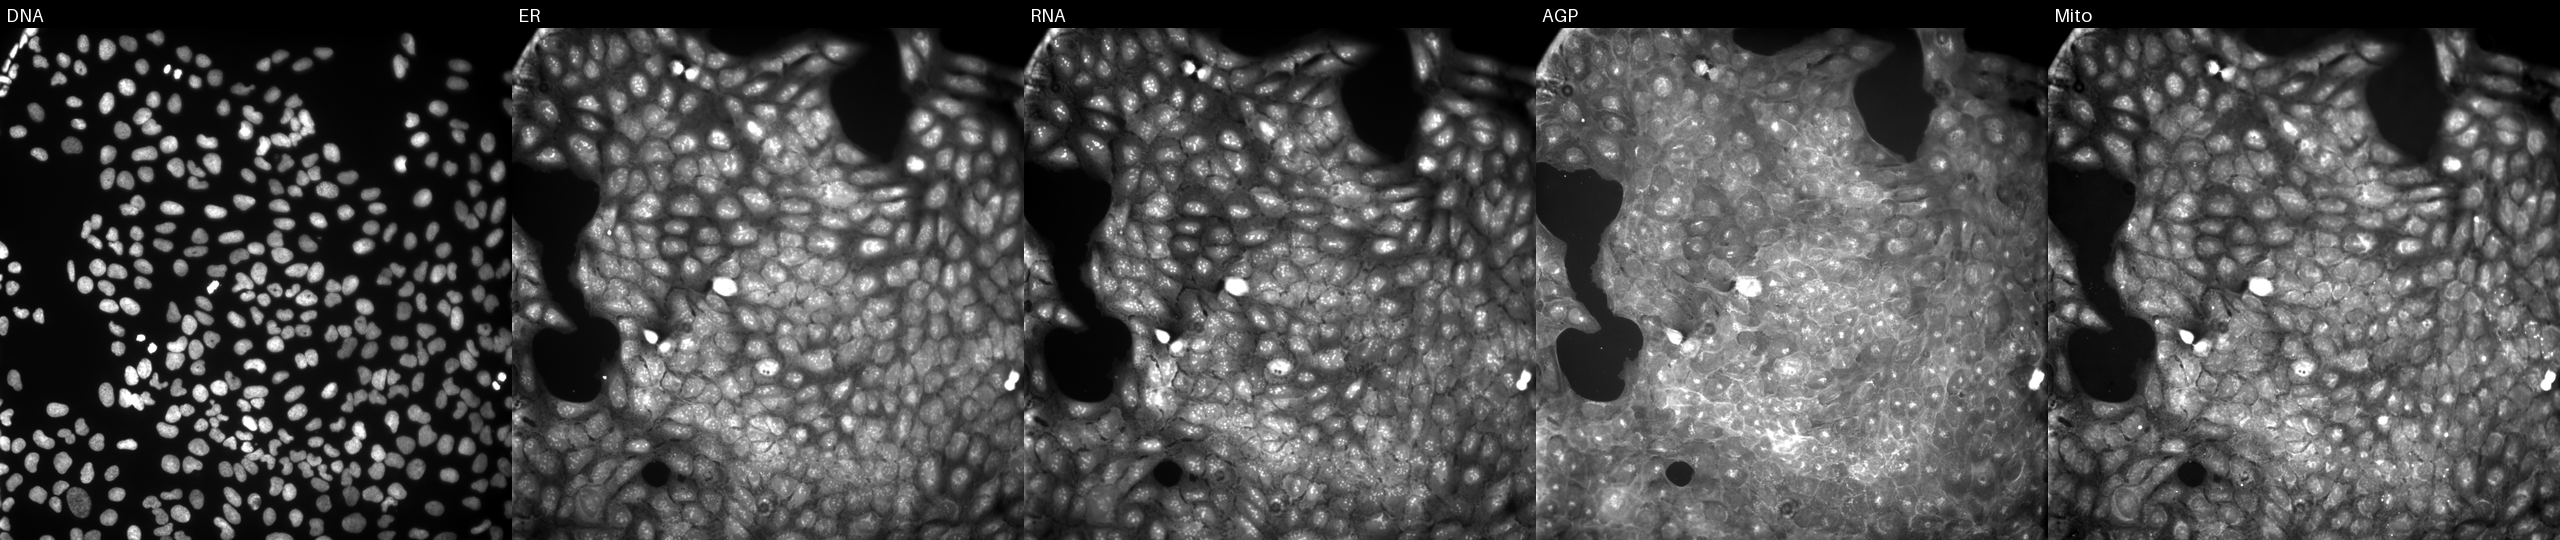
JUMP Cell Painting — COMPOUND plate. U2OS cells treated with a small-molecule compound (InChIKey GPJYREUXKGYKBQ-UHFFFAOYSA-N) (JUMP id JCP2022_026936). The five panels, left to right, show DNA, ER, RNA, AGP, and Mito. Source 9, plate GR00003382, well AF06.